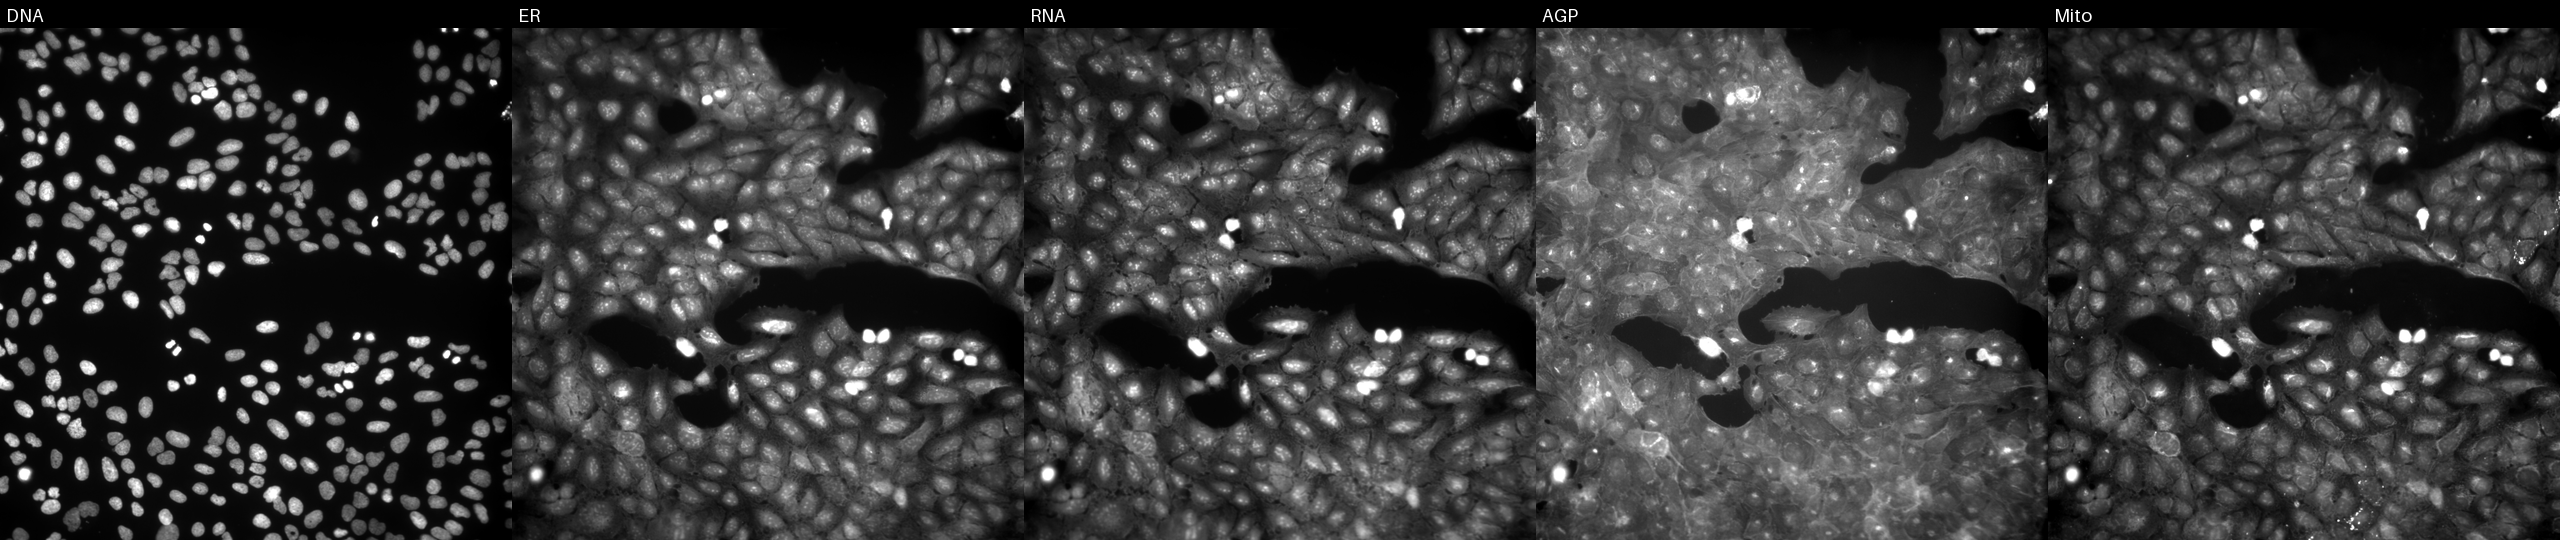
This image strip shows the five Cell Painting channels for a single field of U2OS cells exposed to a small-molecule compound (InChIKey YACQKMUQBPGLOY-UHFFFAOYSA-N). From left to right: DNA, ER, RNA, AGP, and Mito. Source 9, plate GR00003381, well AE20.